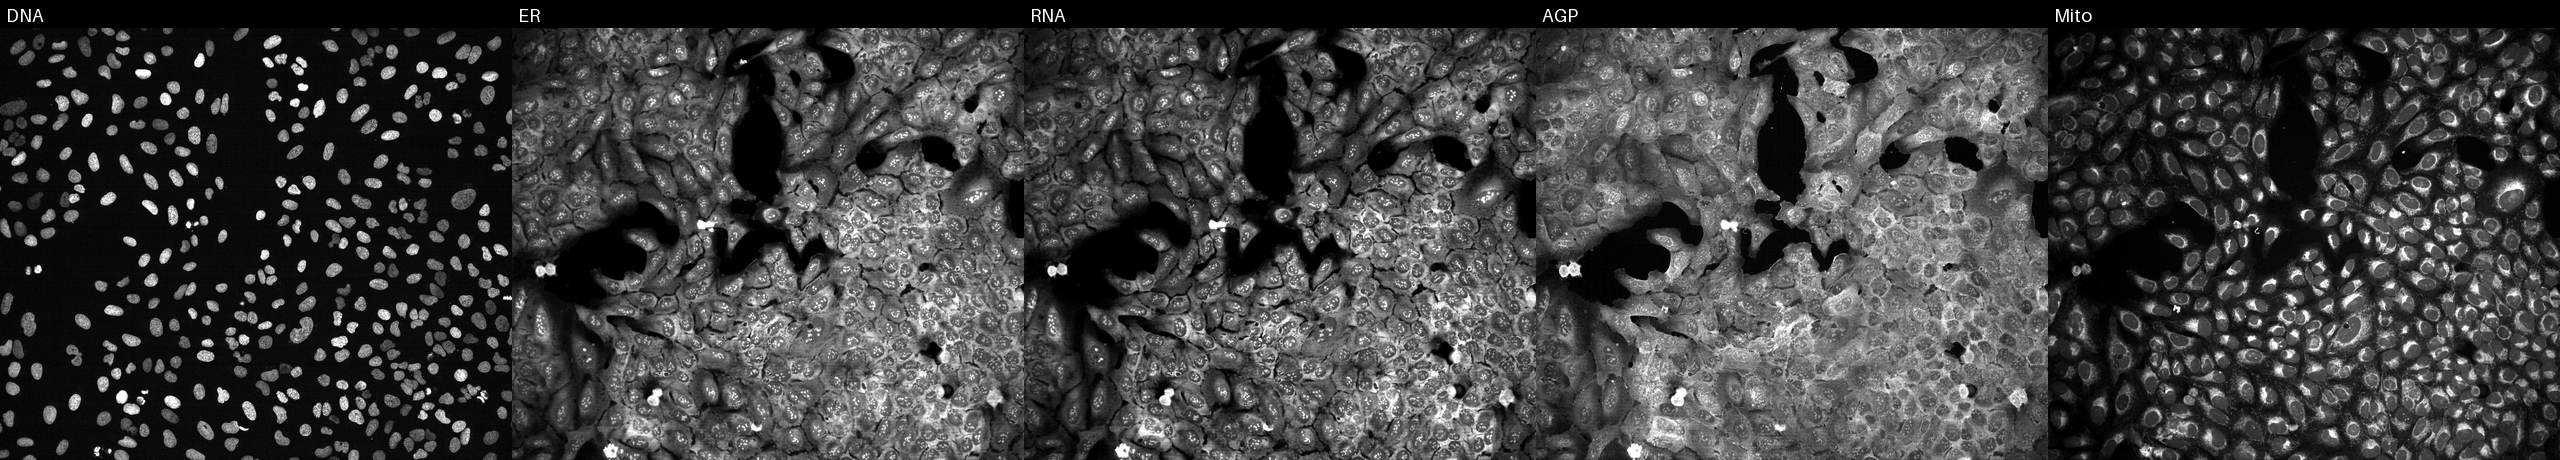
This image strip shows the five Cell Painting channels for a single field of U2OS cells CRISPR-edited to disrupt BMP2 (JUMP id JCP2022_800895). Channels (left→right): DNA (nuclei); ER (endoplasmic reticulum); RNA (nucleoli and cytoplasmic RNA); AGP (actin cytoskeleton, Golgi, and plasma membrane); Mito (mitochondria). Source 13, plate CP-CC9-R3-02, well H15.